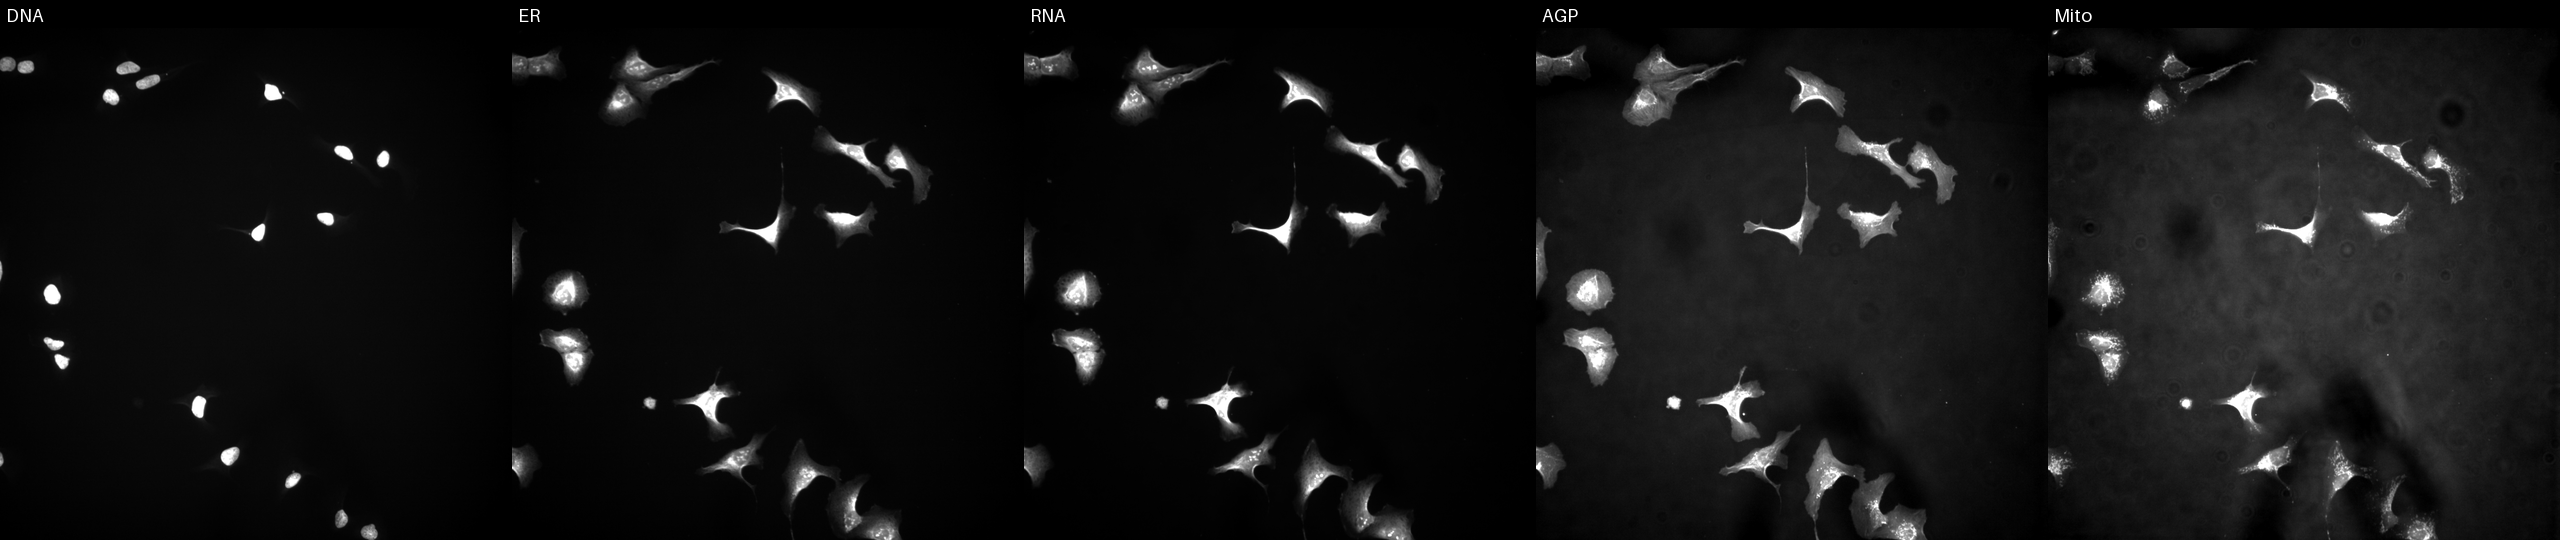
High-content fluorescence microscopy (Cell Painting). Cell line: U2OS. Perturbation: overexpressing WIPI2 via ORF transduction (JUMP id JCP2022_907471). From left to right: DNA, ER, RNA, AGP, and Mito. Source 4, plate BR00121543, well J08.